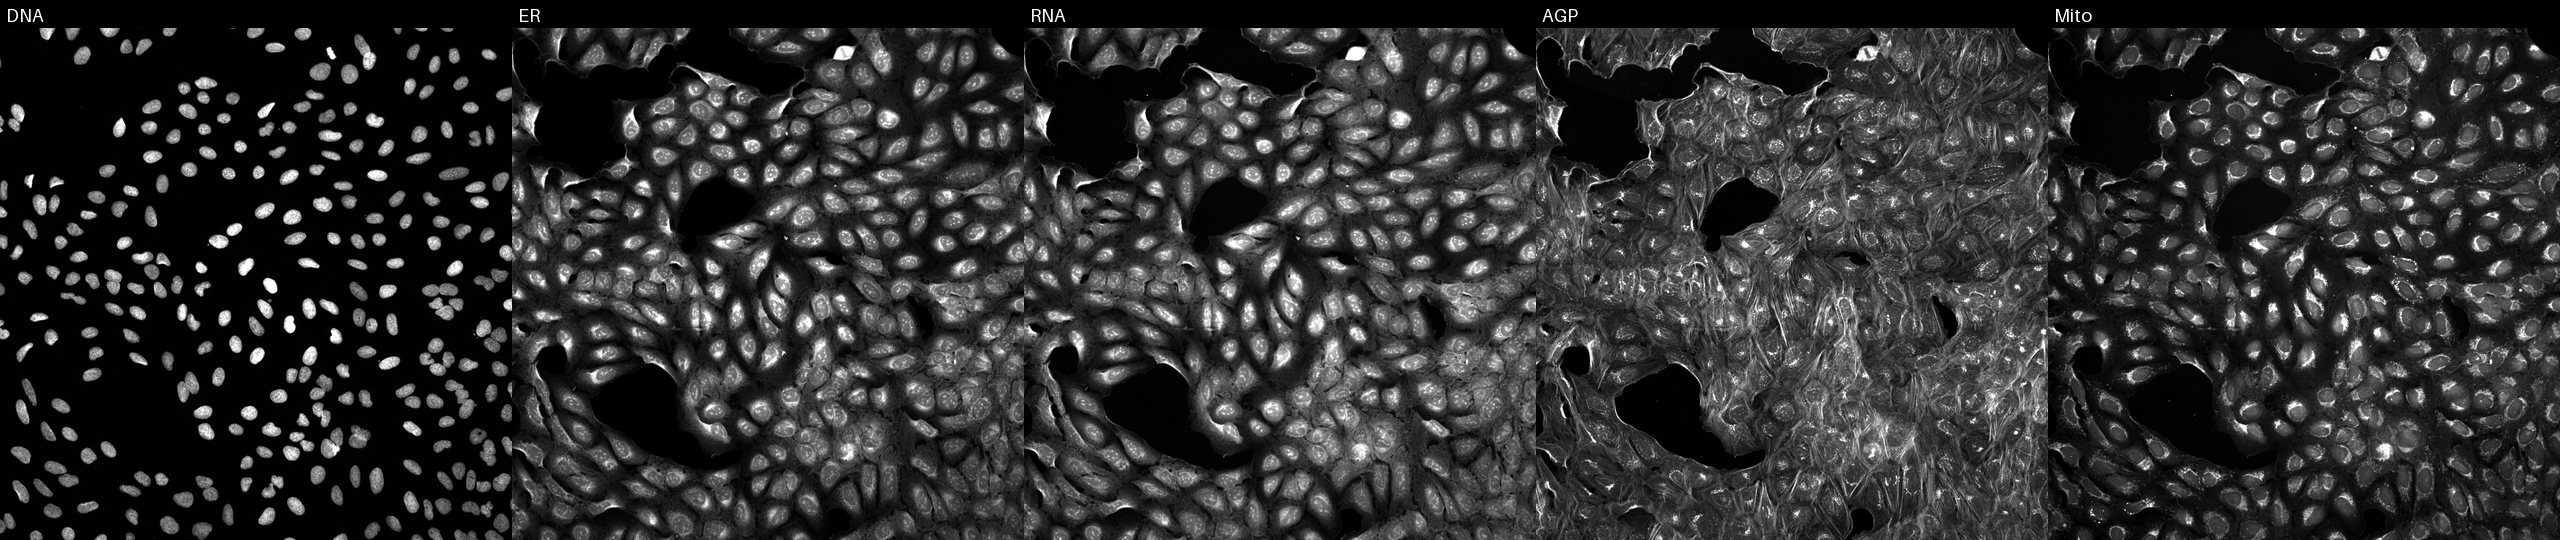
JUMP Cell Painting — TARGET2 plate. U2OS cells treated with a small-molecule compound (InChIKey NBHPRWLFLUBAIE-UHFFFAOYSA-N). Panels show, left to right, Hoechst 33342, concanavalin A, SYTO 14, phalloidin and WGA, MitoTracker. Source 5, plate ACPJUM051, well I11.